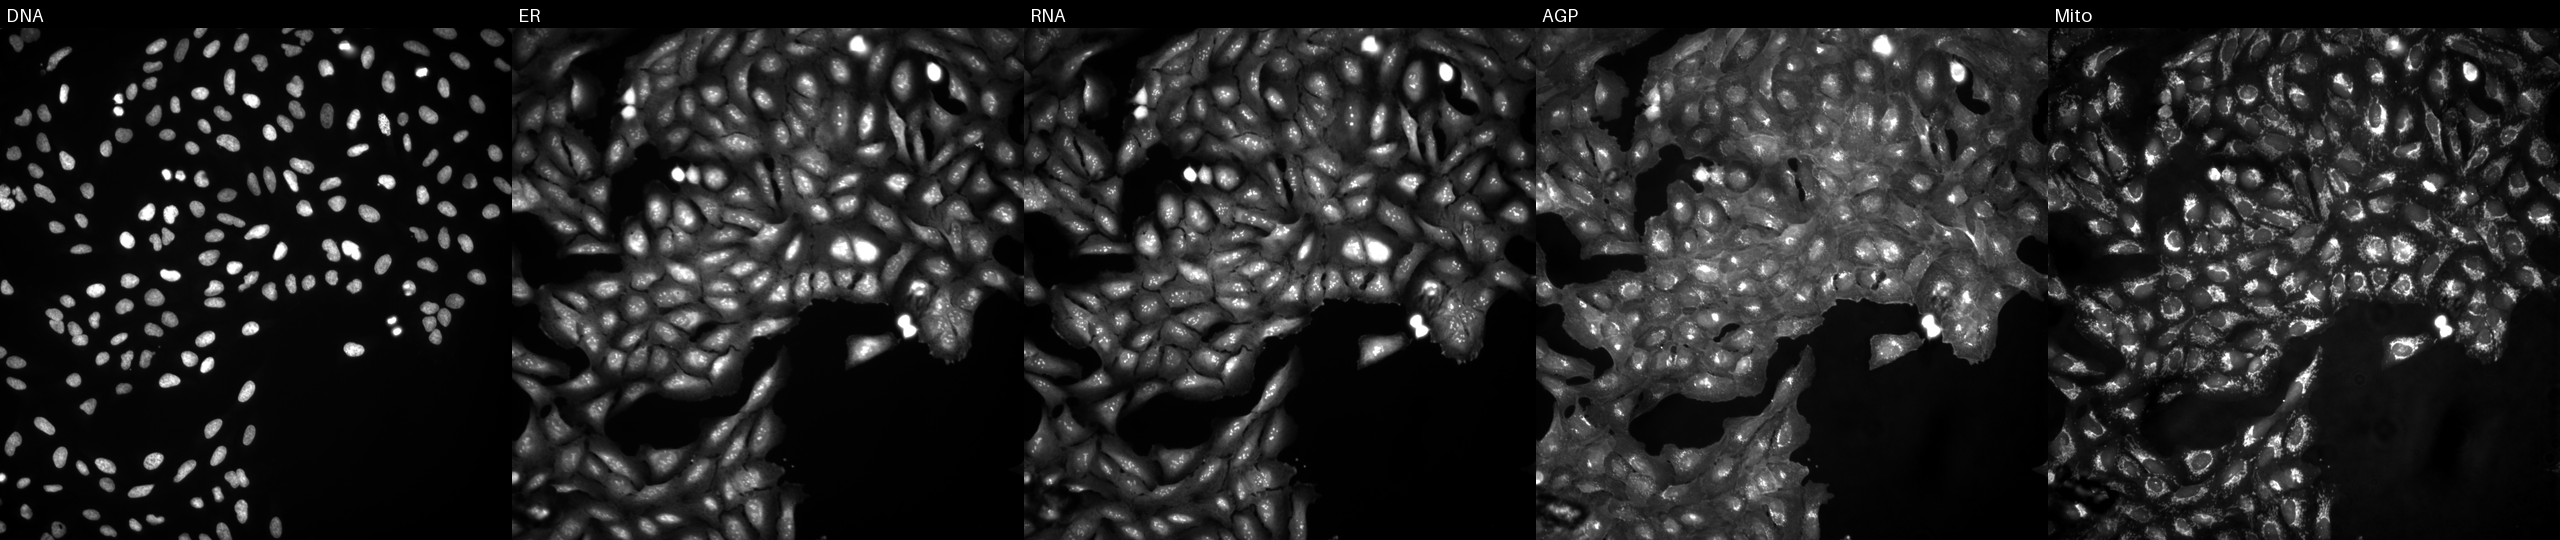
This image strip shows the five Cell Painting channels for a single field of U2OS cells untreated (empty-well control). The five panels, left to right, show DNA, ER, RNA, AGP, and Mito.